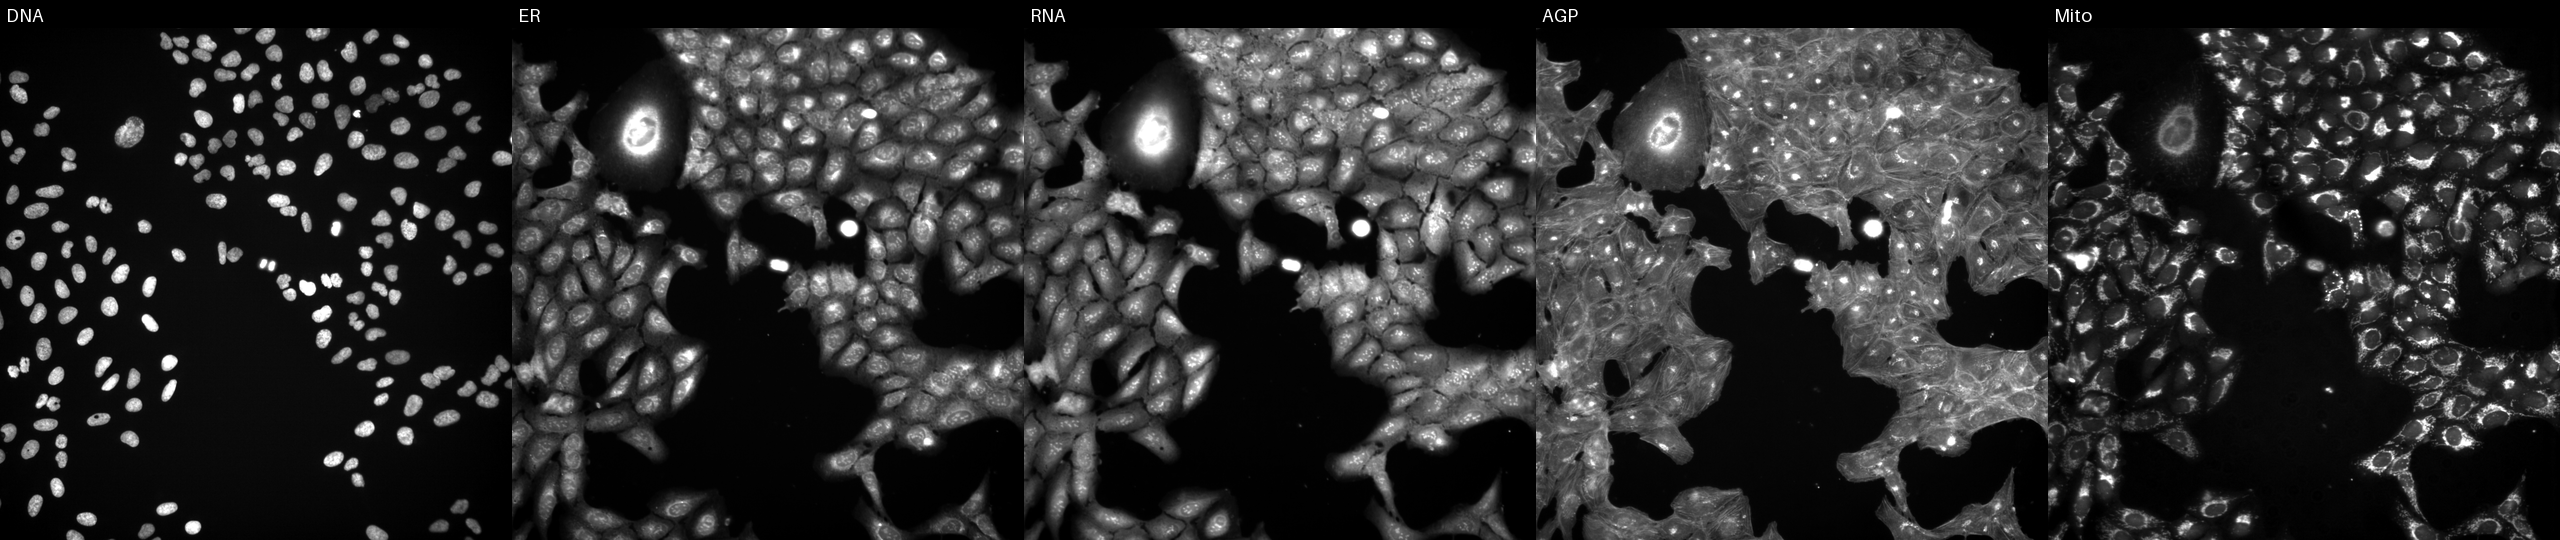
JUMP Cell Painting — TARGET2 plate. U2OS cells exposed to a small-molecule compound (InChIKey PMXMIIMHBWHSKN-UHFFFAOYSA-N). Panels show, left to right, DNA (nuclei); ER (endoplasmic reticulum); RNA (nucleoli and cytoplasmic RNA); AGP (actin cytoskeleton, Golgi, and plasma membrane); Mito (mitochondria).